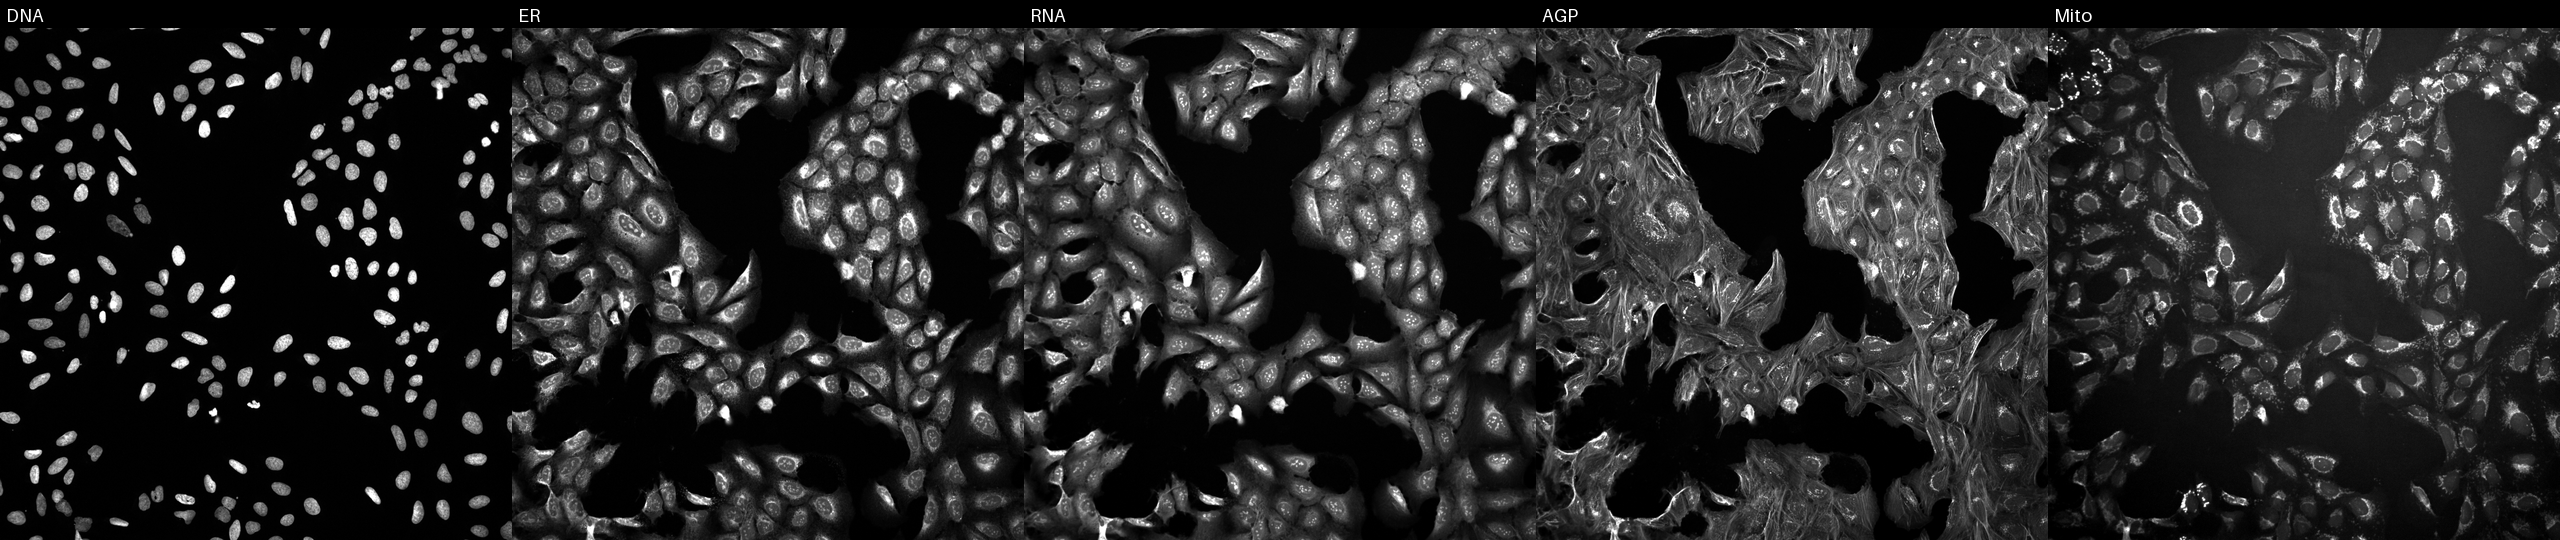
This image strip shows the five Cell Painting channels for a single field of U2OS cells exposed to a small-molecule compound (JUMP id JCP2022_094412). Channels (left→right): DNA, ER, RNA, AGP, and Mito. Source 10, plate Dest210531-152324, well H05.